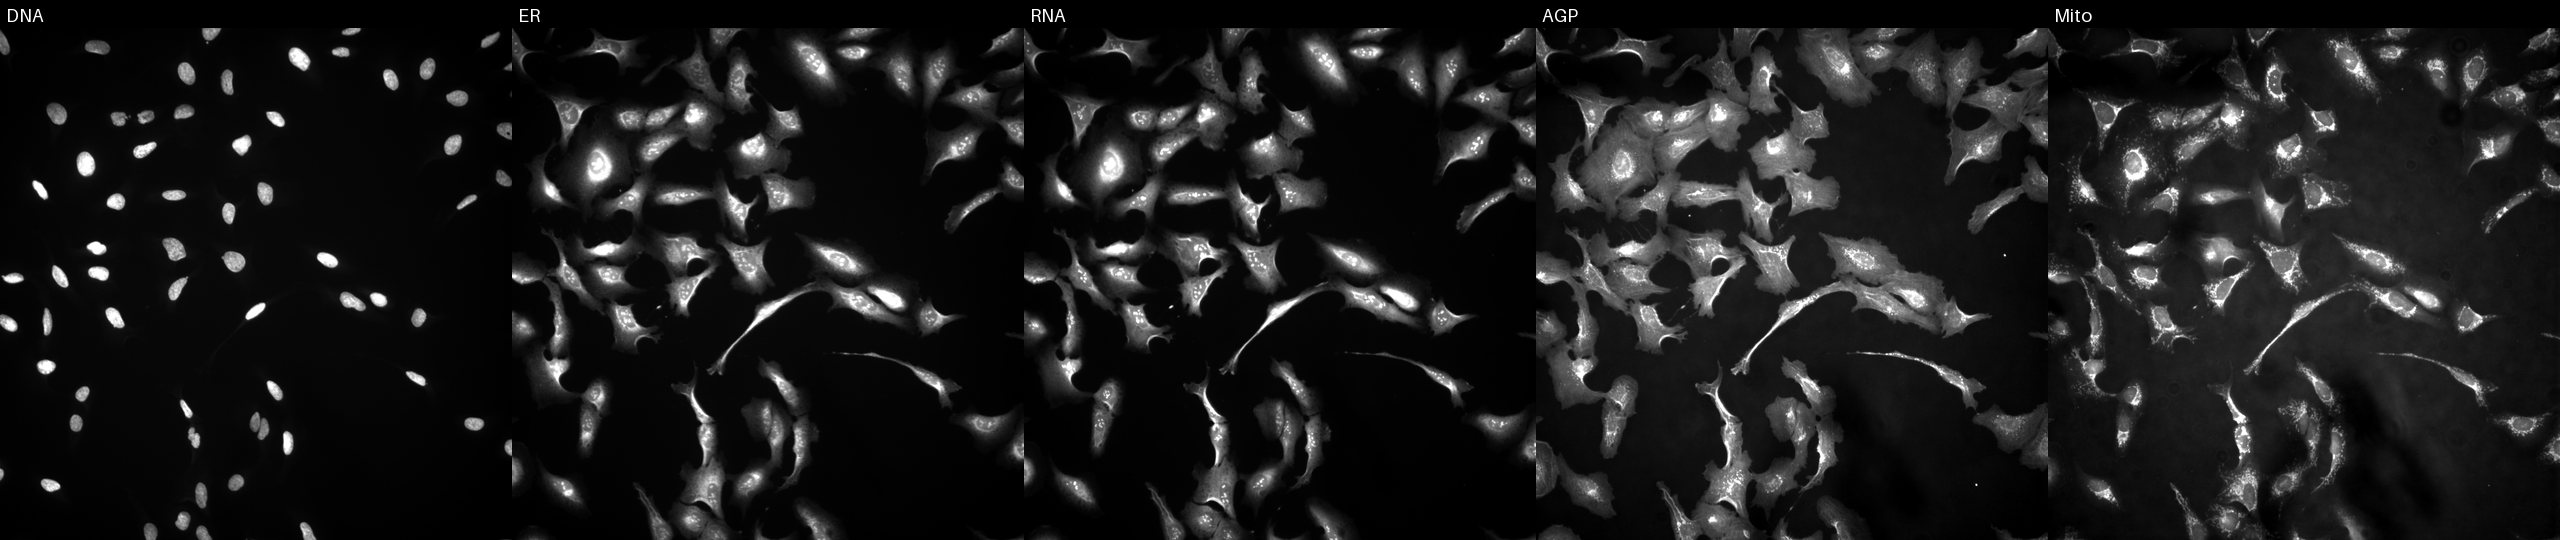
U2OS cells, Cell Painting assay, with DNPEP overexpressed (ORF) (JUMP id JCP2022_910954). From left to right: DNA, ER, RNA, AGP, and Mito. Each panel is percentile-stretched 16-bit fluorescence.